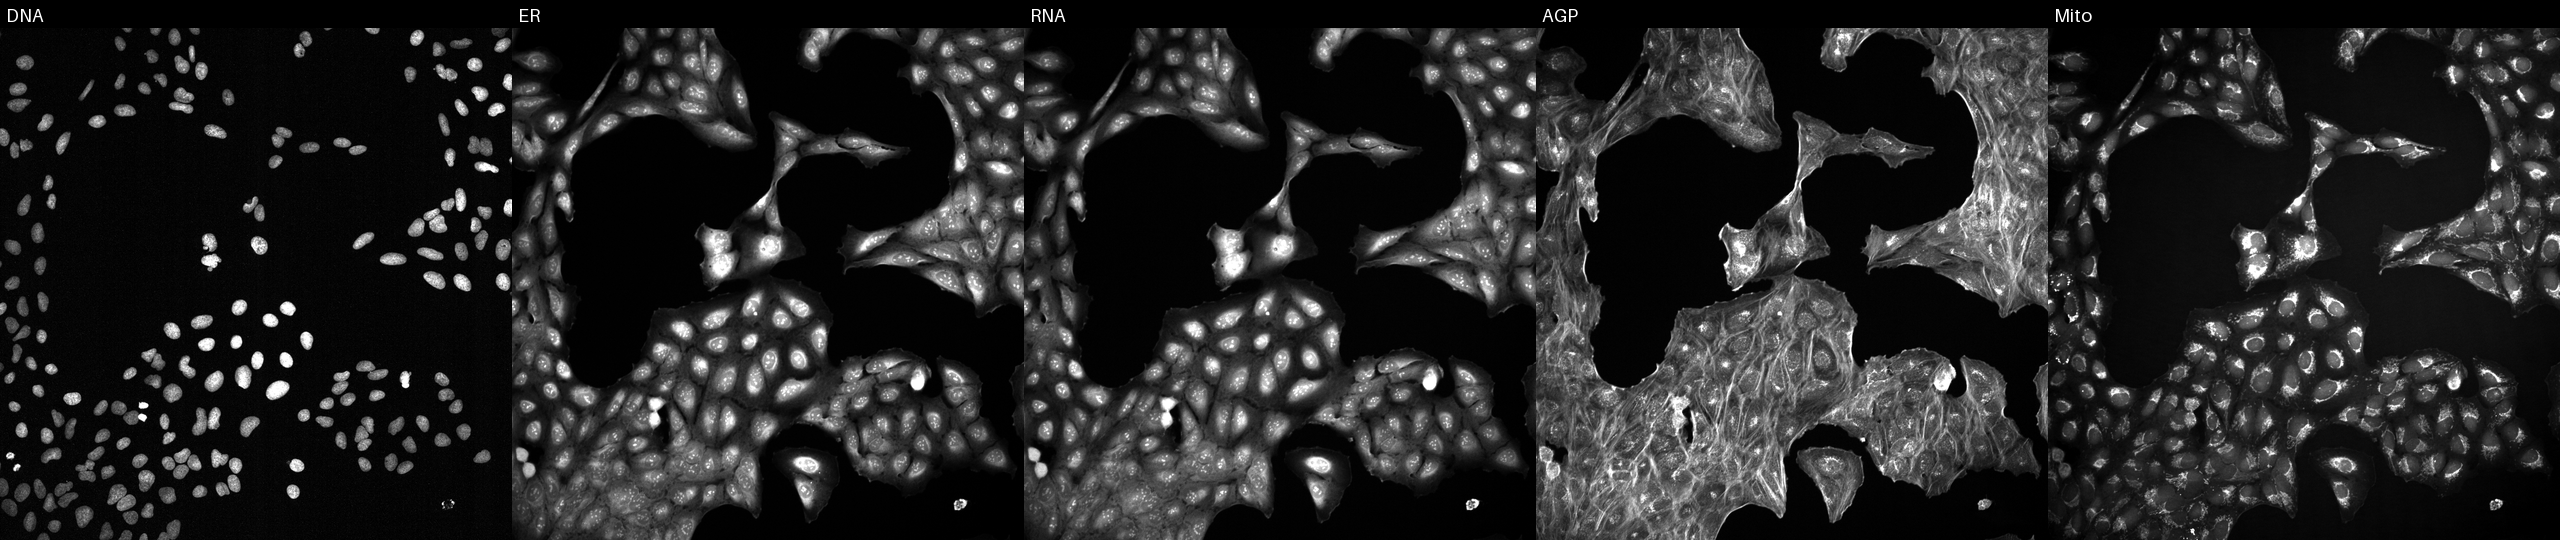
High-content fluorescence microscopy (Cell Painting). Cell line: U2OS. Perturbation: perturbed with a small-molecule compound (InChIKey LXANPKRCLVQAOG-UHFFFAOYSA-N) [SMILES: O=C1NC(=O)C2(CCOc3ccc(F)cc32)N1] (JUMP id JCP2022_052259). Channels (left→right): DNA (nuclei); ER (endoplasmic reticulum); RNA (nucleoli and cytoplasmic RNA); AGP (actin cytoskeleton, Golgi, and plasma membrane); Mito (mitochondria).